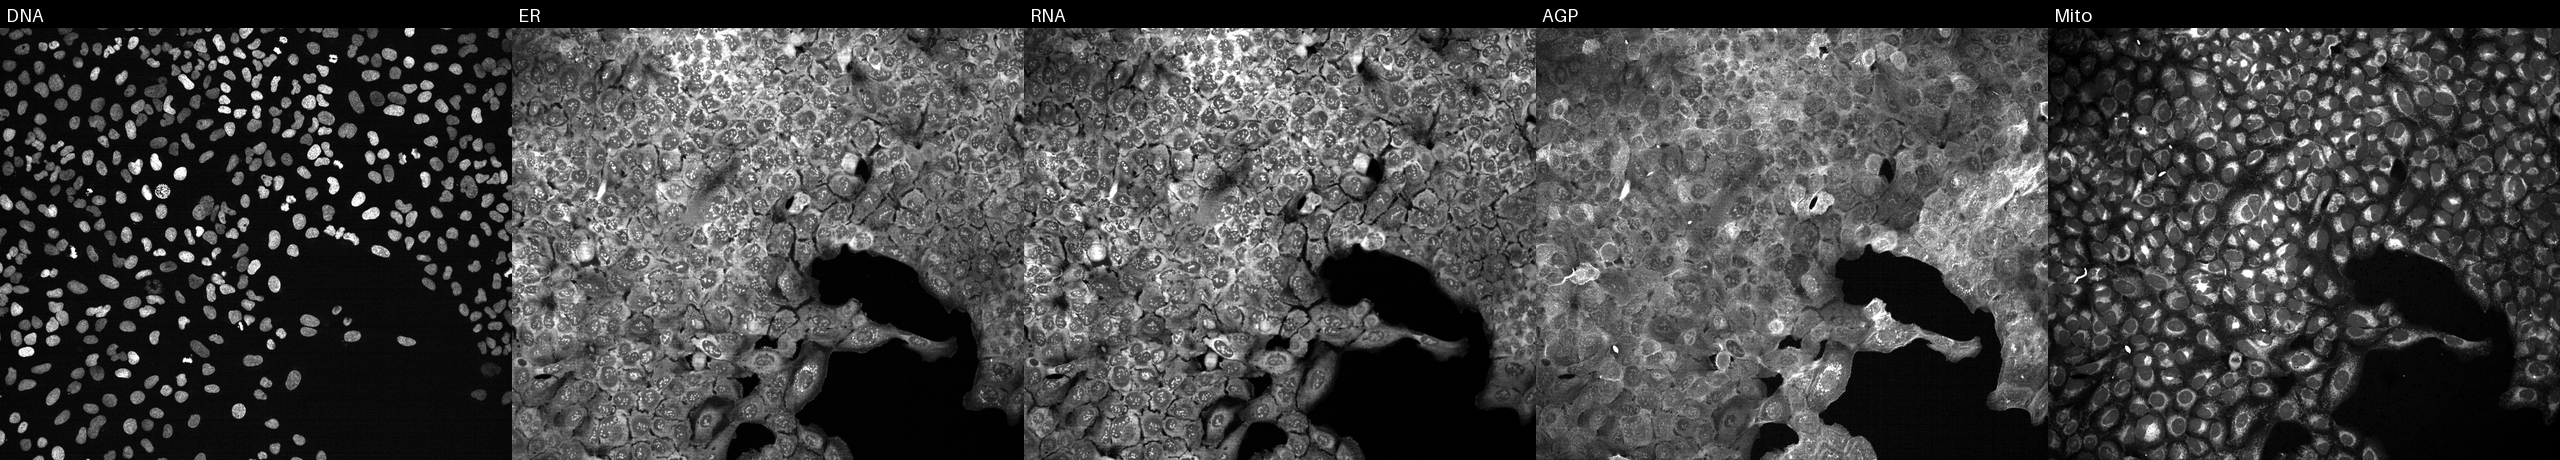
U2OS cells, Cell Painting assay, following CRISPR knockout of GLUD1. Panels show, left to right, DNA, ER, RNA, AGP, and Mito. Each panel is percentile-stretched 16-bit fluorescence. Source 13, plate CP-CC9-R2-01, well M20.